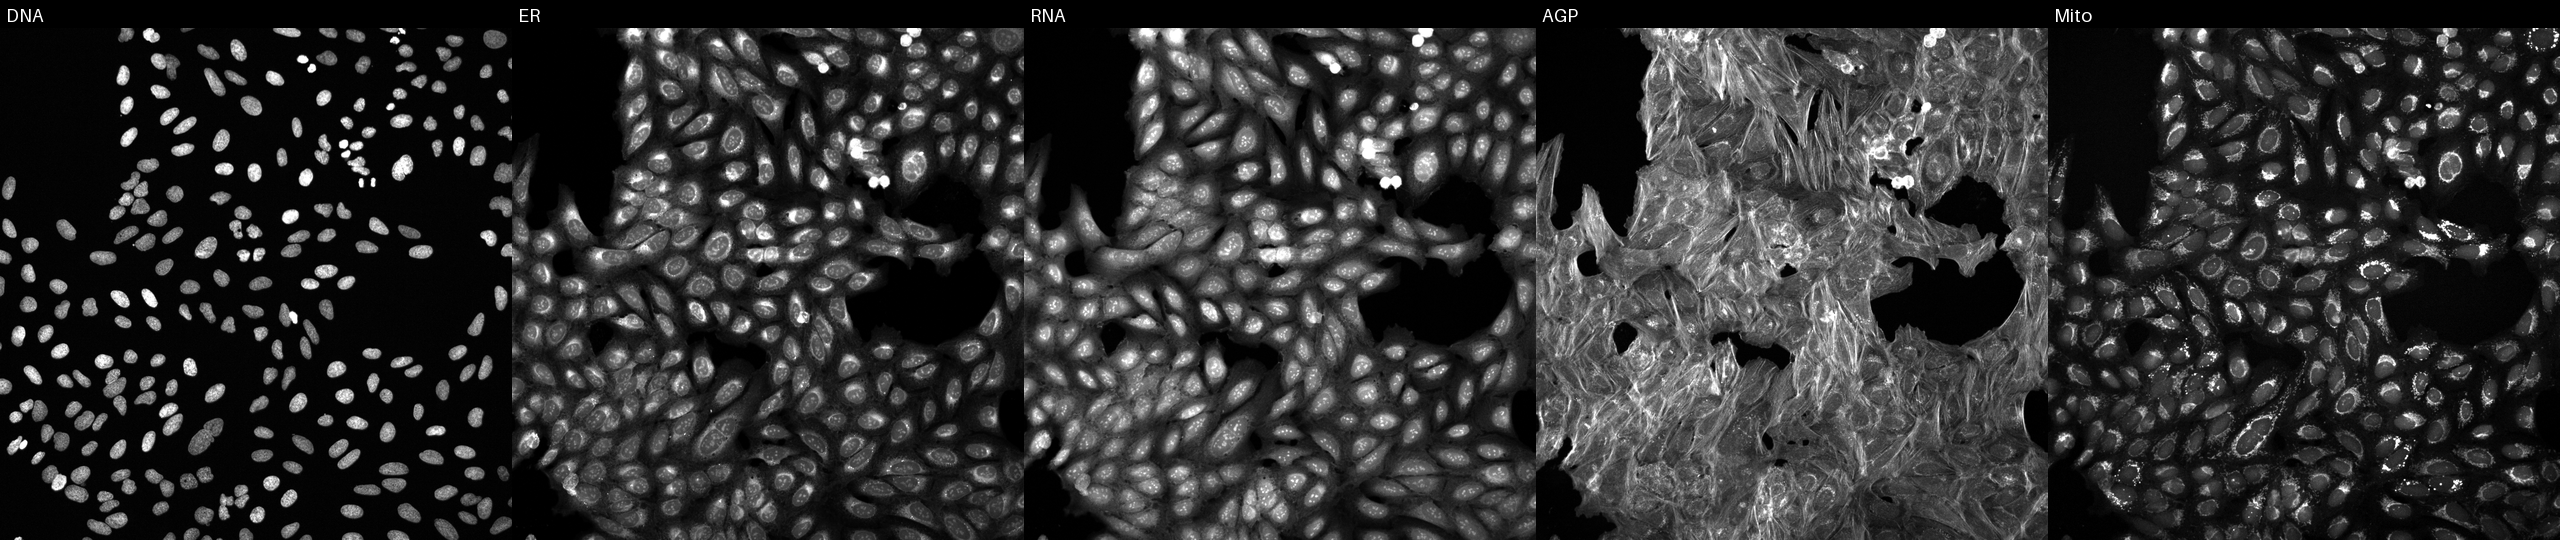
This image strip shows the five Cell Painting channels for a single field of U2OS cells exposed to a small-molecule compound (InChIKey KSBHRDHYVWYFJJ-UHFFFAOYSA-N) [SMILES: O=C(c1cccnc1)N1CCC(N=c2[nH]ccc3nc(C(F)(F)F)ccc23)CC1]. The five panels, left to right, show DNA (nuclei); ER (endoplasmic reticulum); RNA (nucleoli and cytoplasmic RNA); AGP (actin cytoskeleton, Golgi, and plasma membrane); Mito (mitochondria).